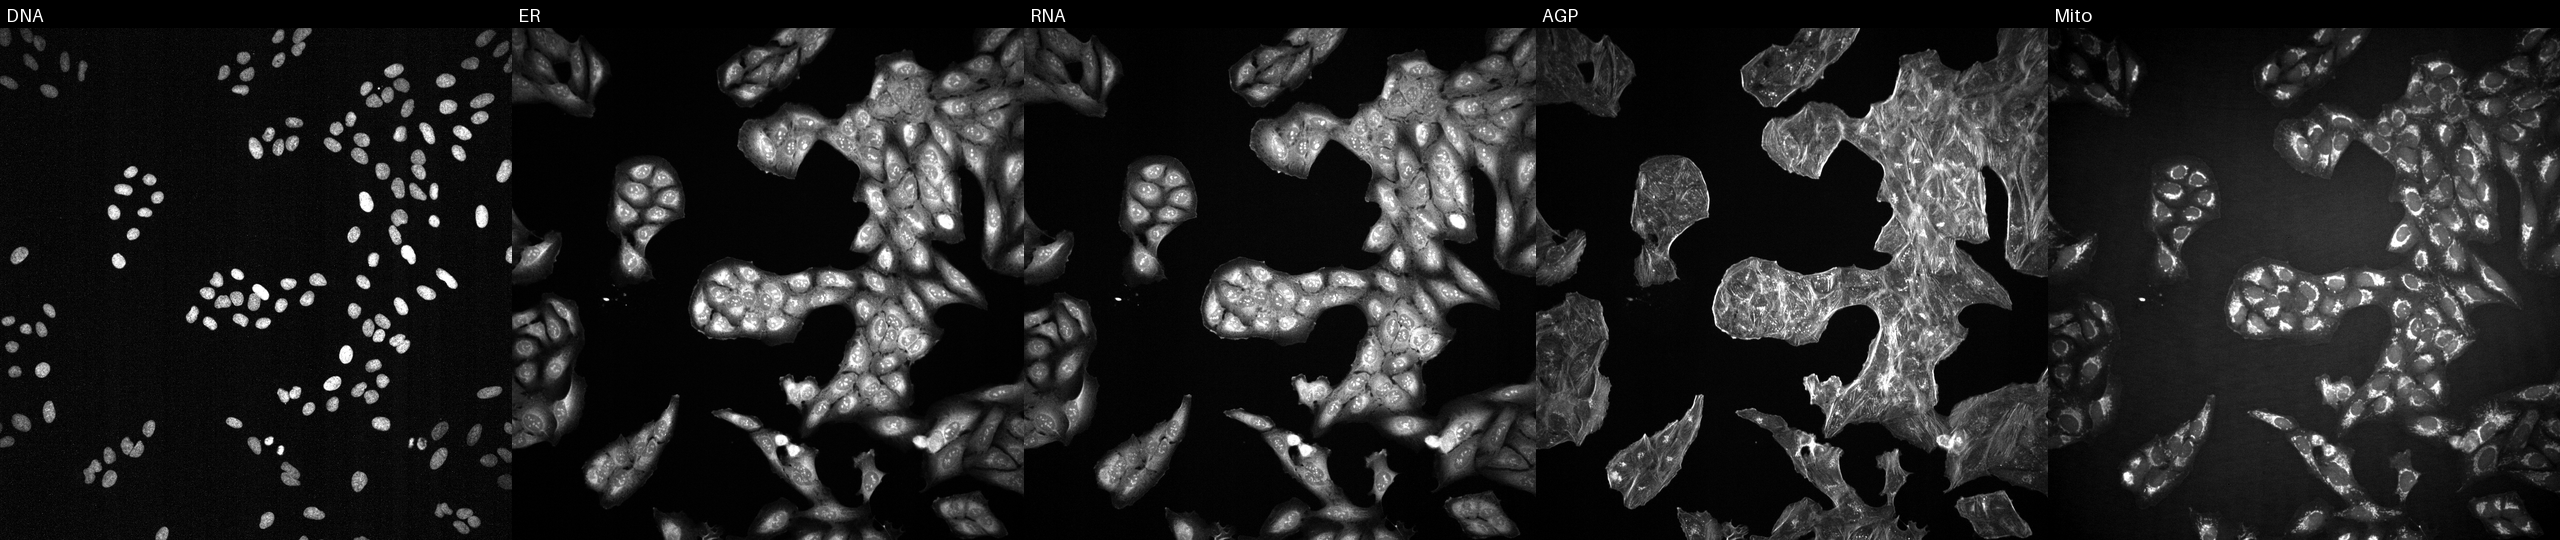
Panels show, left to right, DNA, ER, RNA, AGP, and Mito. U2OS osteosarcoma cells treated with a small-molecule compound (InChIKey TXUZVZSFRXZGTL-UHFFFAOYSA-N) (JUMP id JCP2022_087444). Cell Painting assay, JUMP-CP dataset. Source 2, plate 1053599503, well C15.